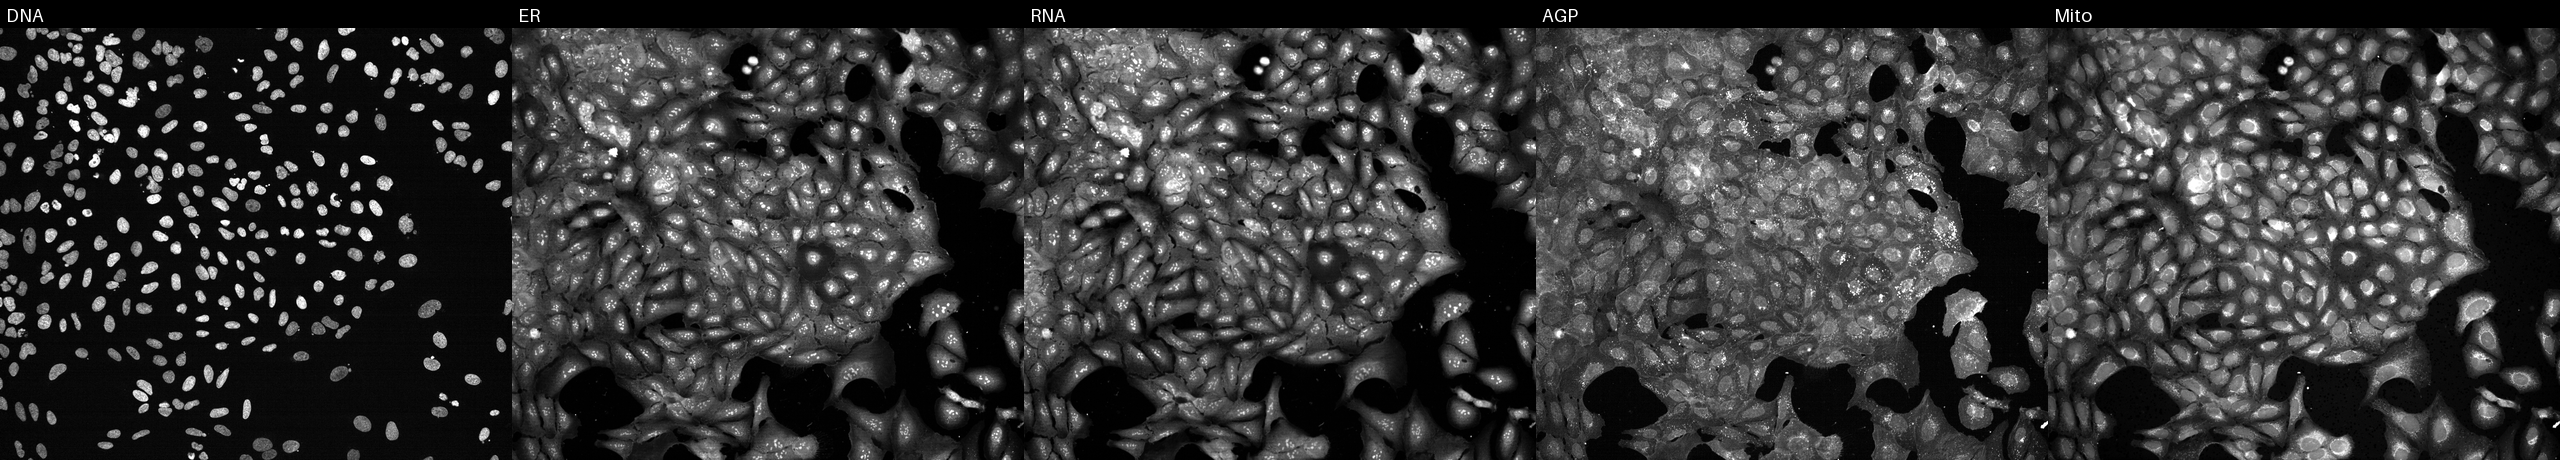
This image strip shows the five Cell Painting channels for a single field of U2OS cells with UGT2B7 knocked out by CRISPR. Channels (left→right): DNA, ER, RNA, AGP, and Mito.